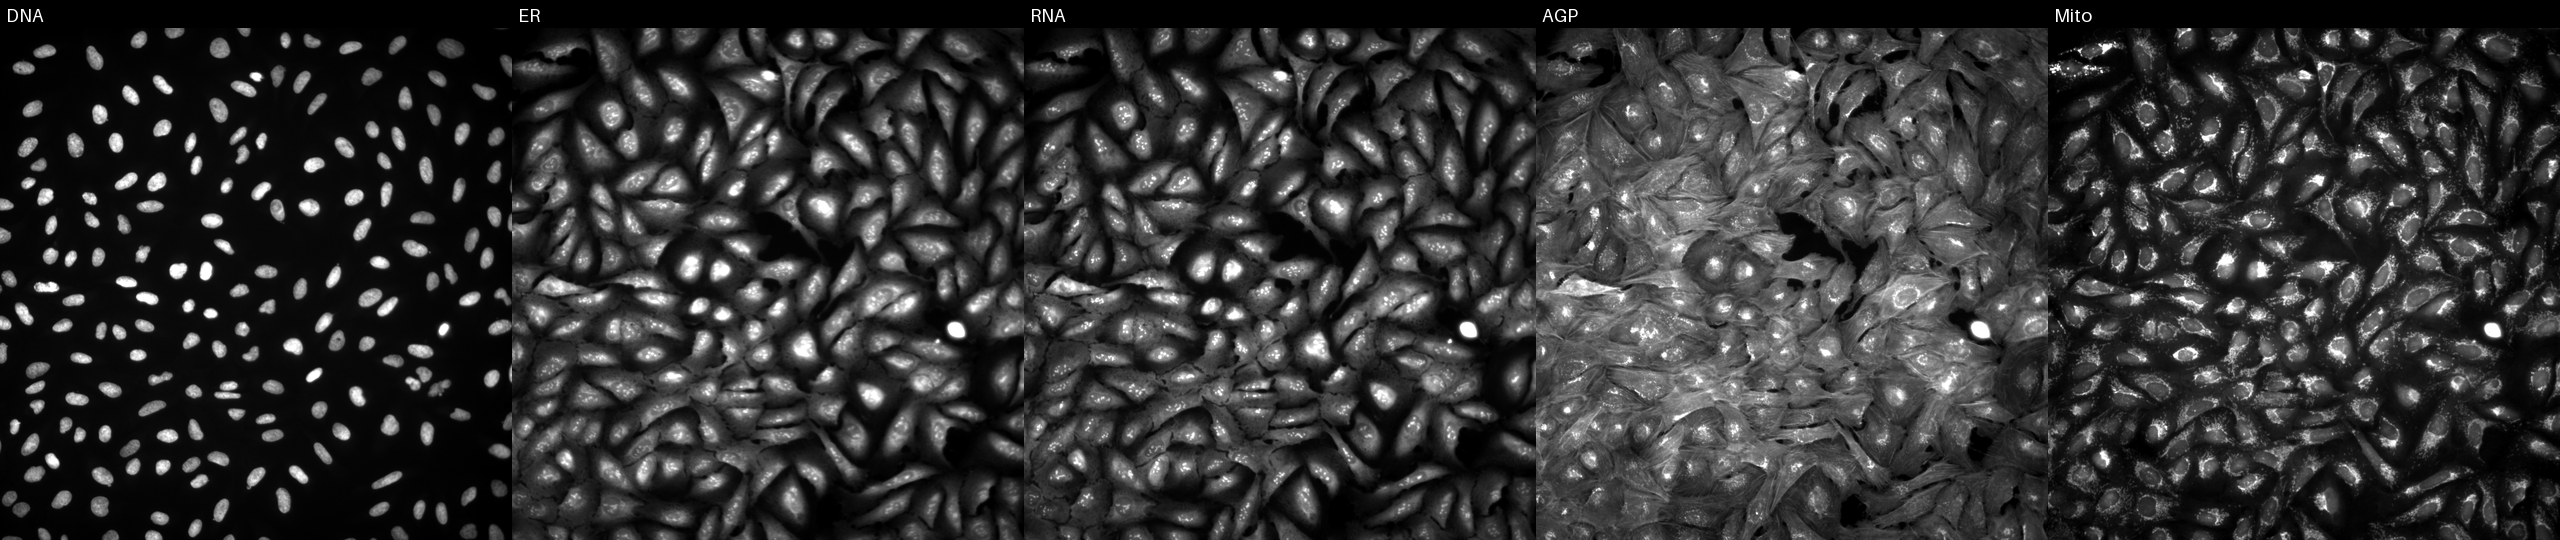
High-content fluorescence microscopy (Cell Painting). Cell line: U2OS. Perturbation: overexpressing XLOC_007836 via ORF transduction. Channels (left→right): Hoechst 33342, concanavalin A, SYTO 14, phalloidin and WGA, MitoTracker.